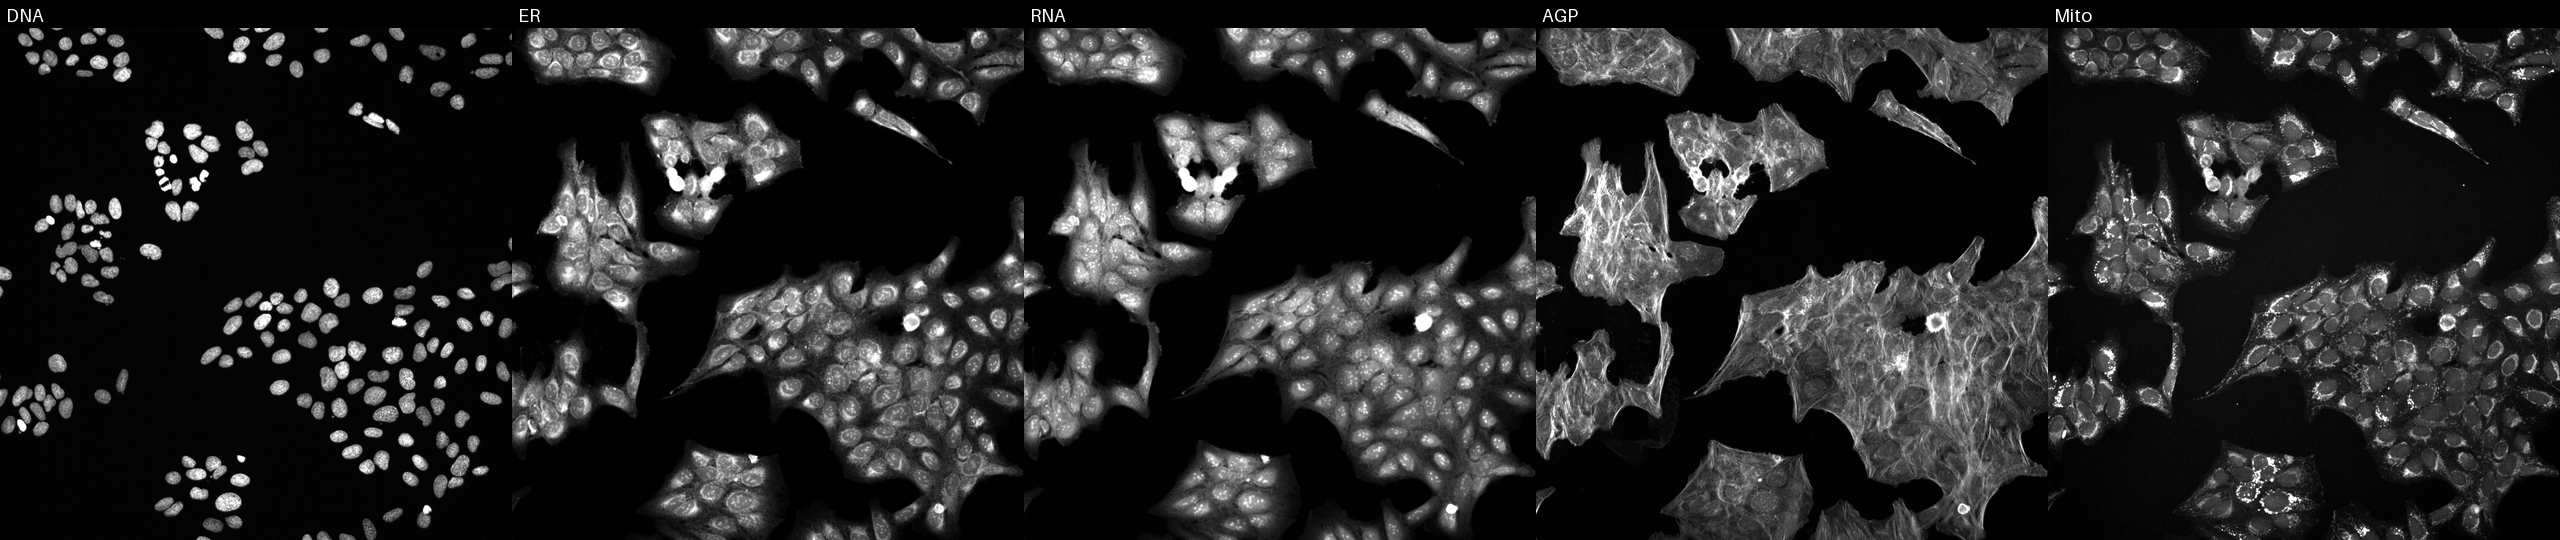
From left to right: DNA (nuclei); ER (endoplasmic reticulum); RNA (nucleoli and cytoplasmic RNA); AGP (actin cytoskeleton, Golgi, and plasma membrane); Mito (mitochondria). U2OS osteosarcoma cells exposed to the positive-control compound LY2109761 (JUMP id JCP2022_035095). Cell Painting assay, JUMP-CP dataset. Source 6, plate 110000293081, well O09.